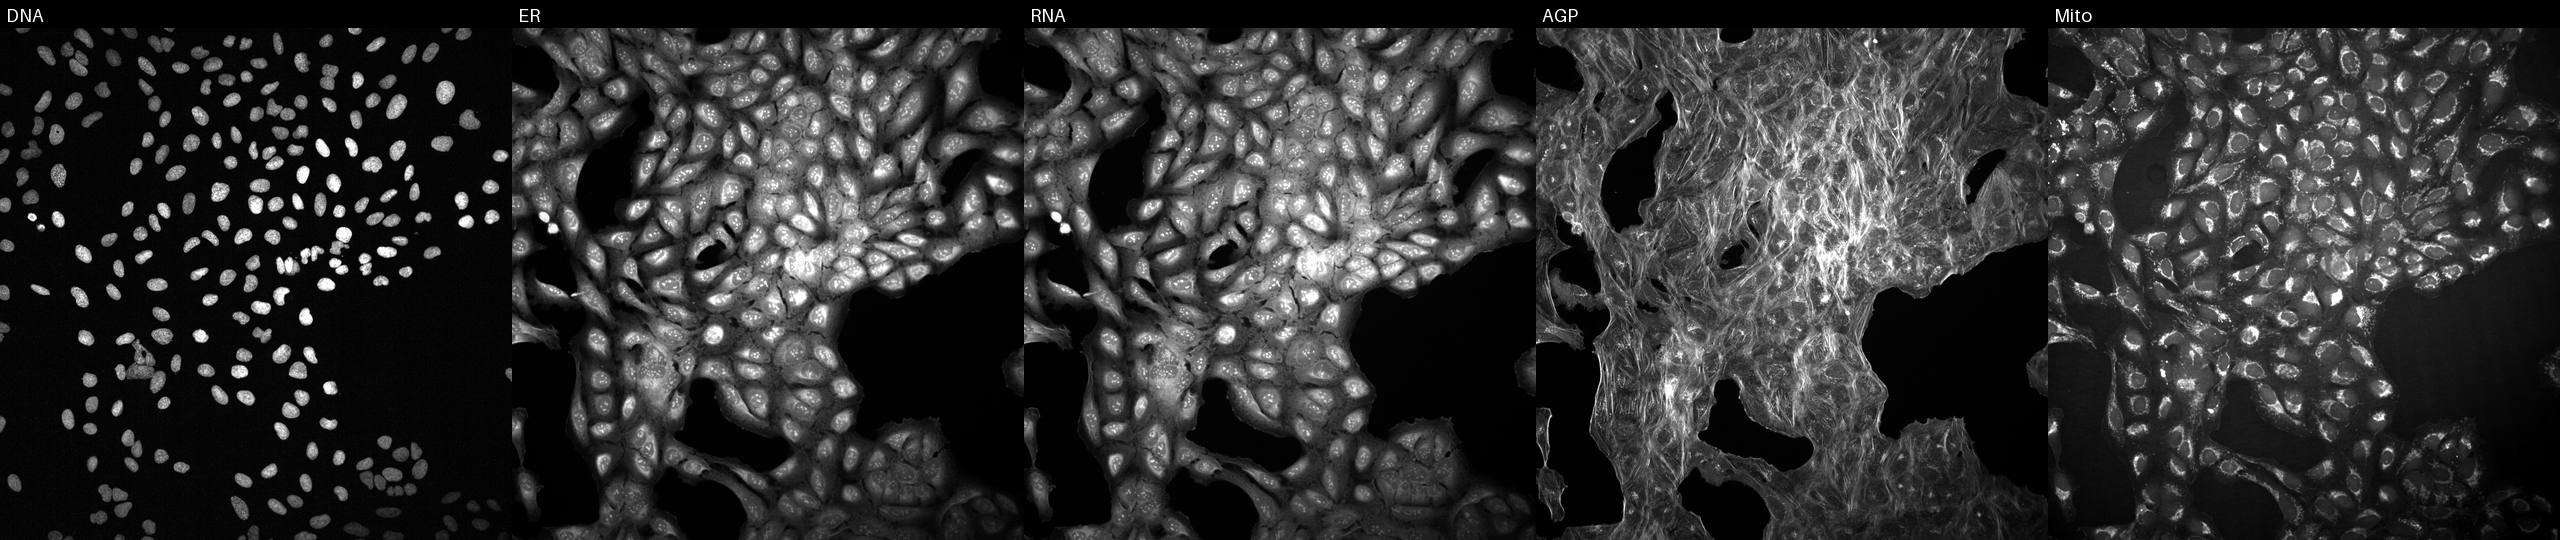
JUMP Cell Painting — COMPOUND plate. U2OS cells exposed to DMSO alone as a negative control. Panels show, left to right, Hoechst 33342, concanavalin A, SYTO 14, phalloidin and WGA, MitoTracker.